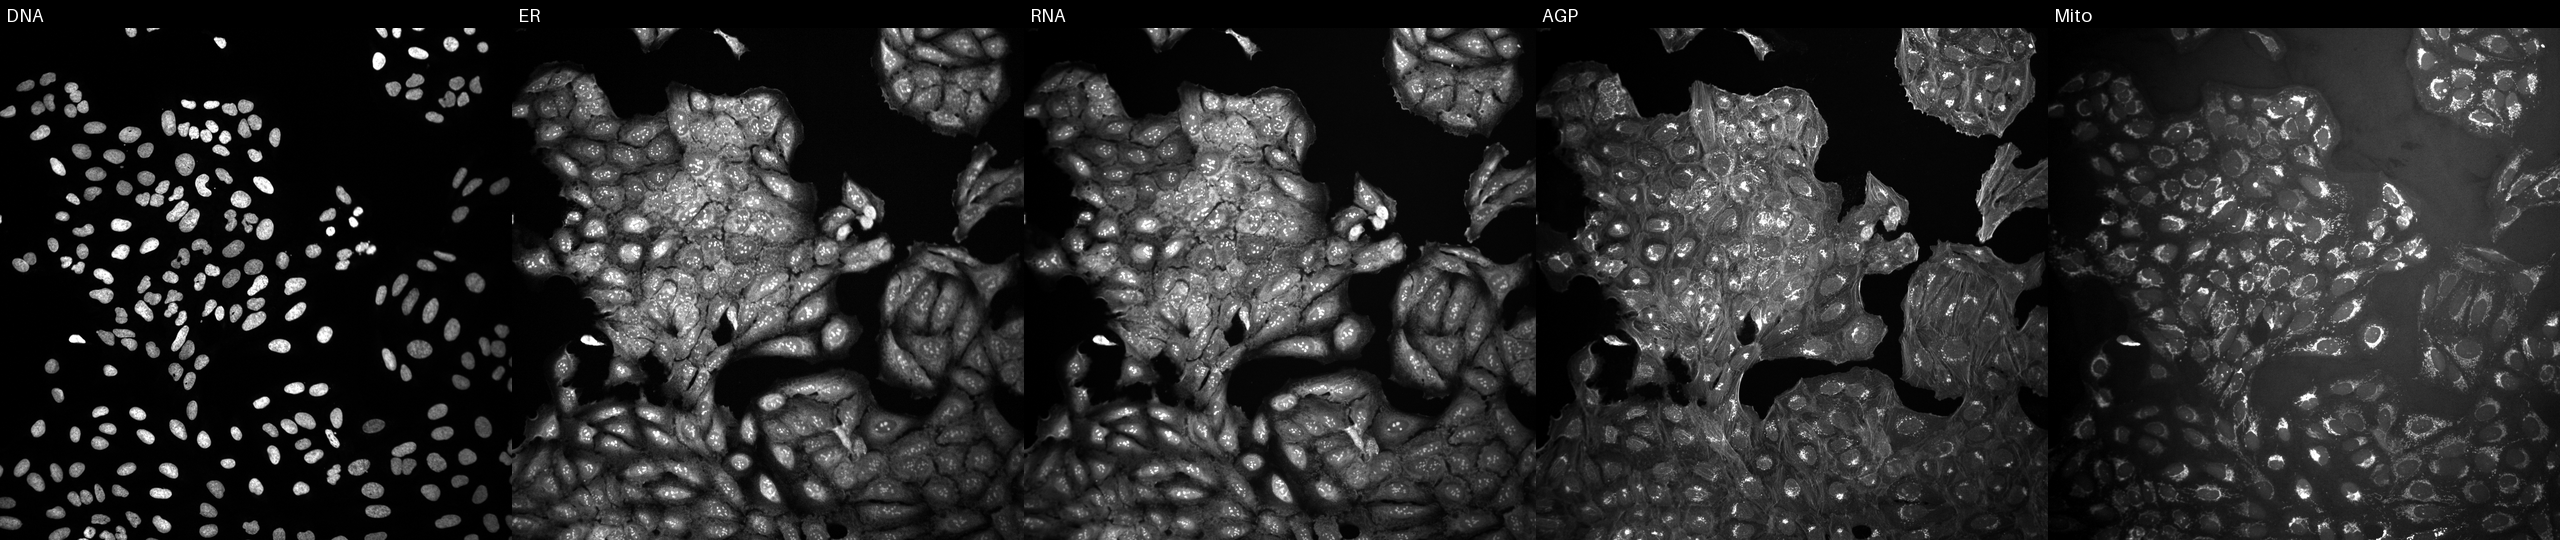
High-content fluorescence microscopy (Cell Painting). Cell line: U2OS. Perturbation: exposed to DMSO alone as a negative control (JUMP id JCP2022_033924). Panels show, left to right, DNA (nuclei); ER (endoplasmic reticulum); RNA (nucleoli and cytoplasmic RNA); AGP (actin cytoskeleton, Golgi, and plasma membrane); Mito (mitochondria). Source 10, plate Dest210531-152149, well G23.